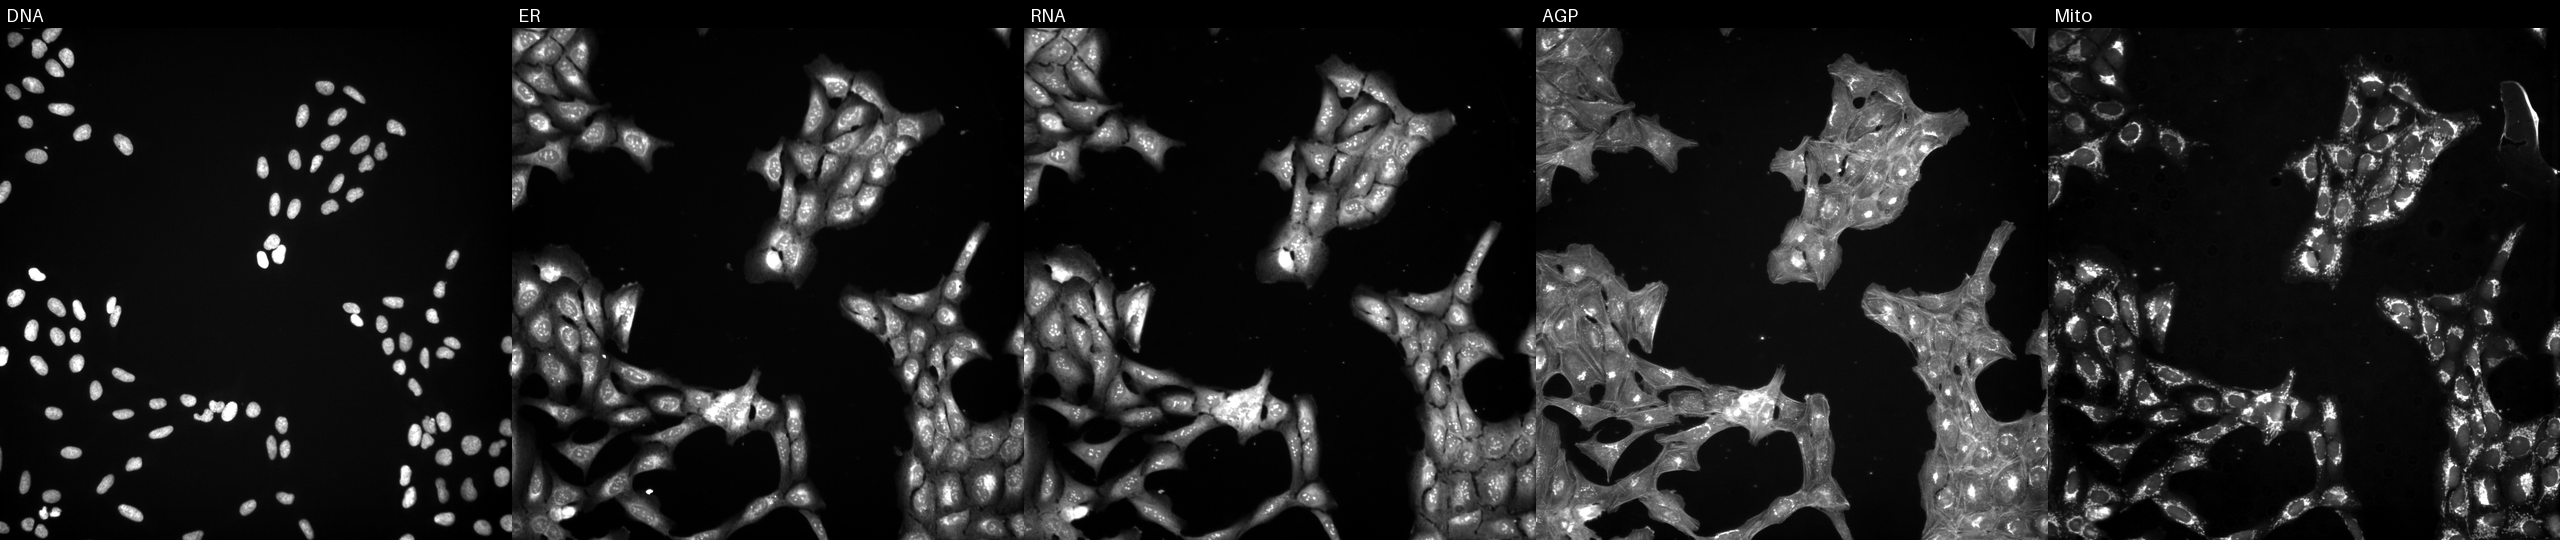
U2OS cells, Cell Painting assay, in an empty control well (no perturbation) (JUMP id JCP2022_999999). Channels (left→right): DNA (nuclei); ER (endoplasmic reticulum); RNA (nucleoli and cytoplasmic RNA); AGP (actin cytoskeleton, Golgi, and plasma membrane); Mito (mitochondria). Each panel is percentile-stretched 16-bit fluorescence.